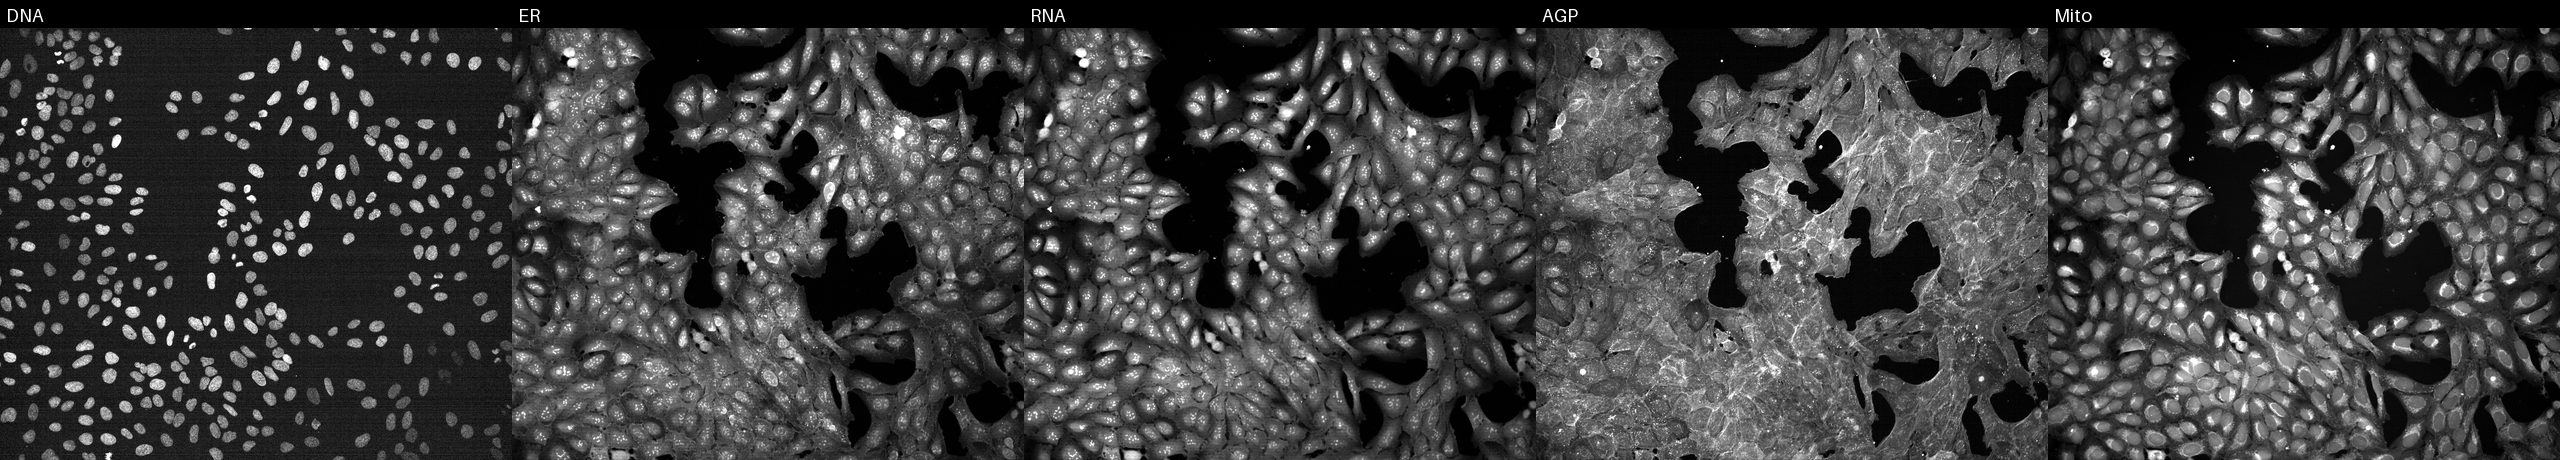
Five-channel Cell Painting image of U2OS cells treated with a small-molecule compound. Panels show, left to right, Hoechst 33342, concanavalin A, SYTO 14, phalloidin and WGA, MitoTracker. Source 7, plate CP1-SC1-25, well O15.